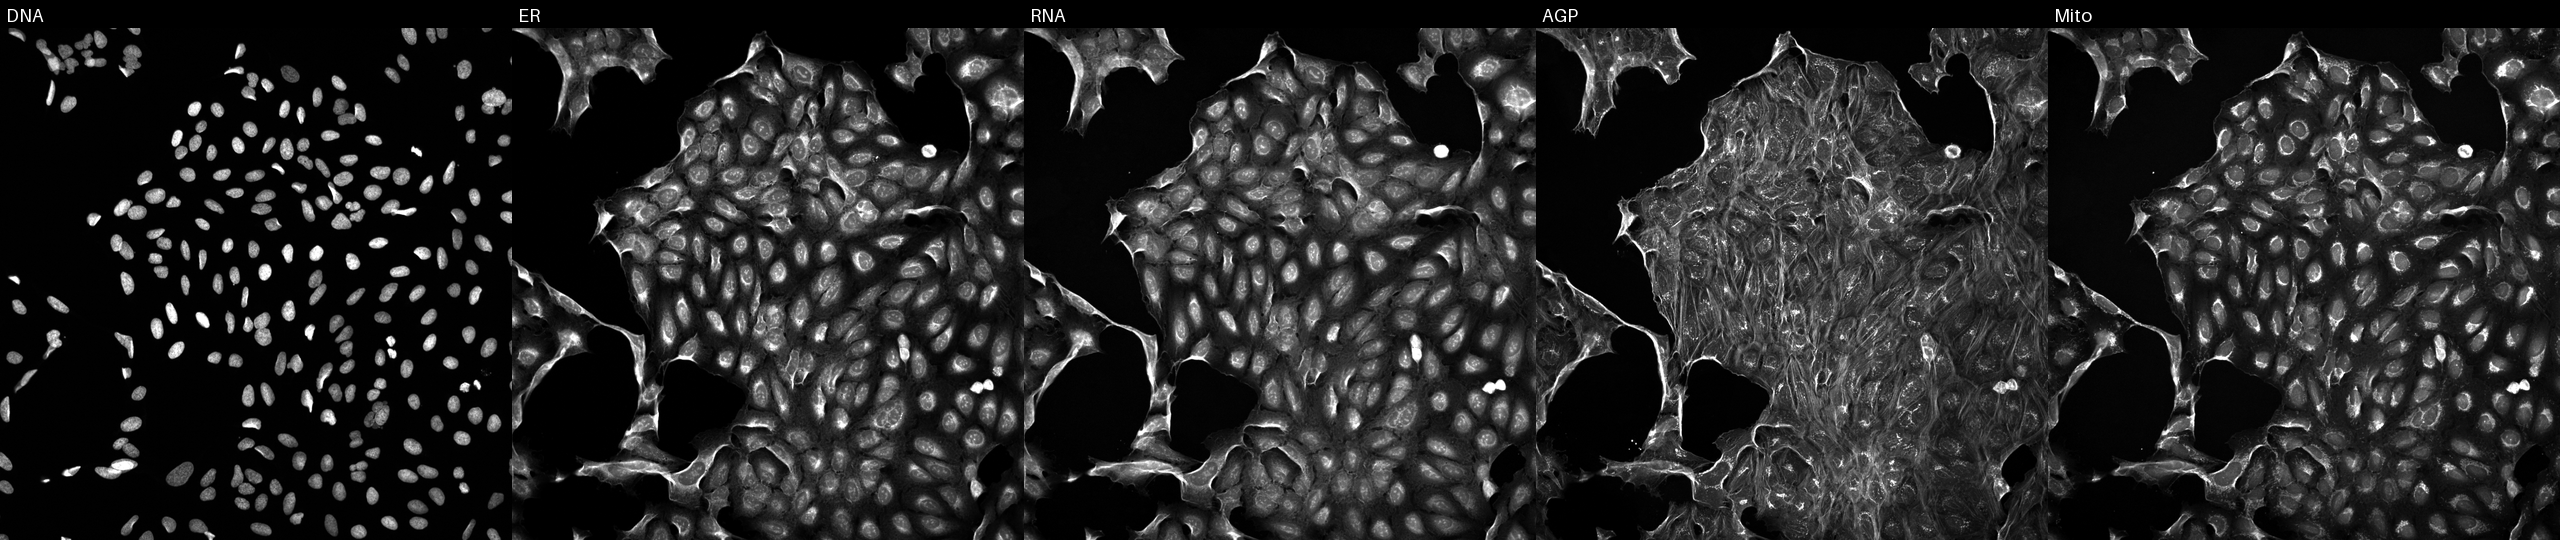
U2OS cells, Cell Painting assay, treated with DMSO vehicle only (negative control) (JUMP id JCP2022_033924). The five panels, left to right, show DNA (nuclei); ER (endoplasmic reticulum); RNA (nucleoli and cytoplasmic RNA); AGP (actin cytoskeleton, Golgi, and plasma membrane); Mito (mitochondria). Each panel is percentile-stretched 16-bit fluorescence. Source 5, plate ACPJUM012, well N01.